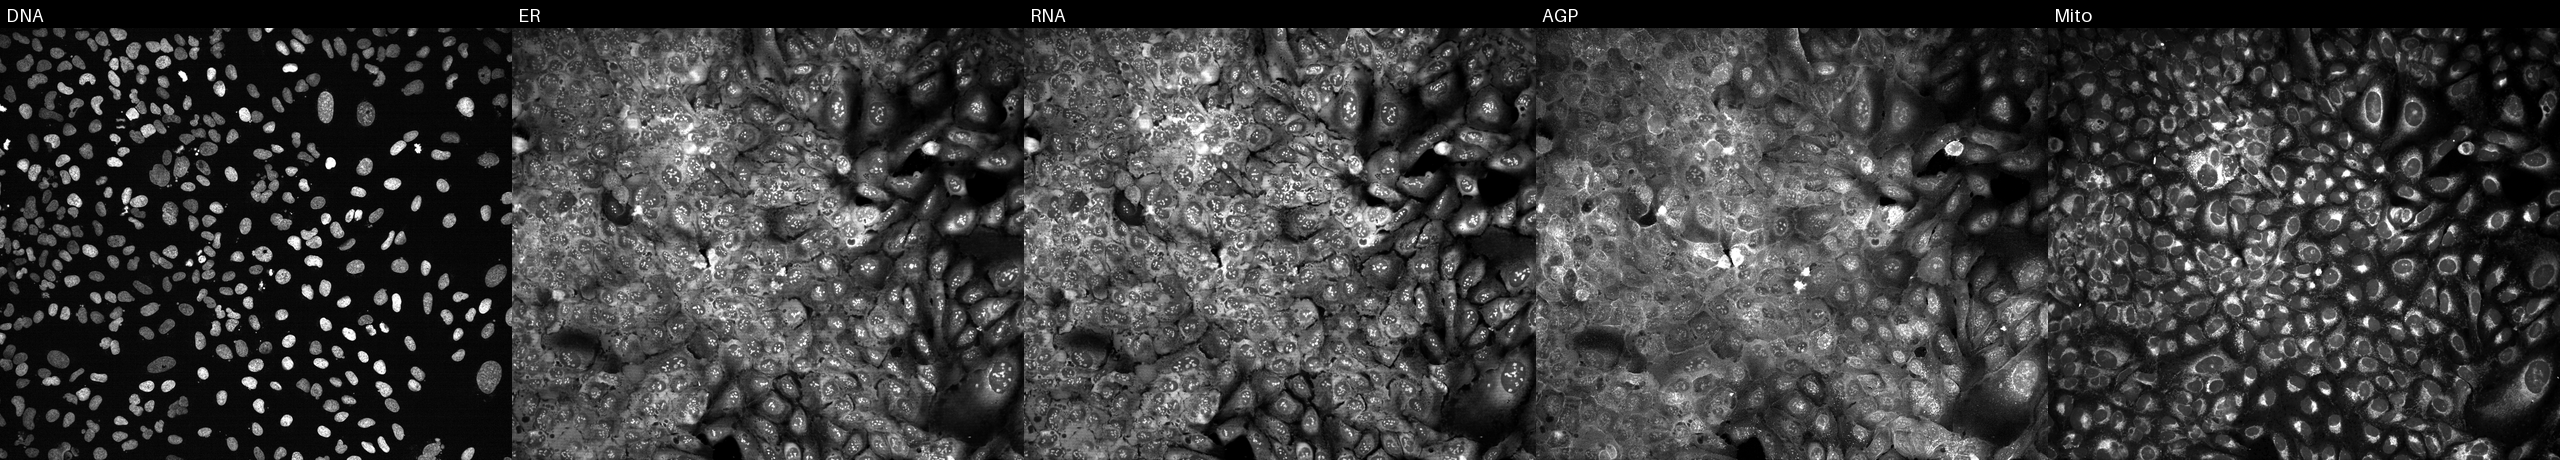
U2OS cells, Cell Painting assay, CRISPR-edited to disrupt ROPN1L (JUMP id JCP2022_806089). Panels show, left to right, Hoechst 33342, concanavalin A, SYTO 14, phalloidin and WGA, MitoTracker. Each panel is percentile-stretched 16-bit fluorescence.